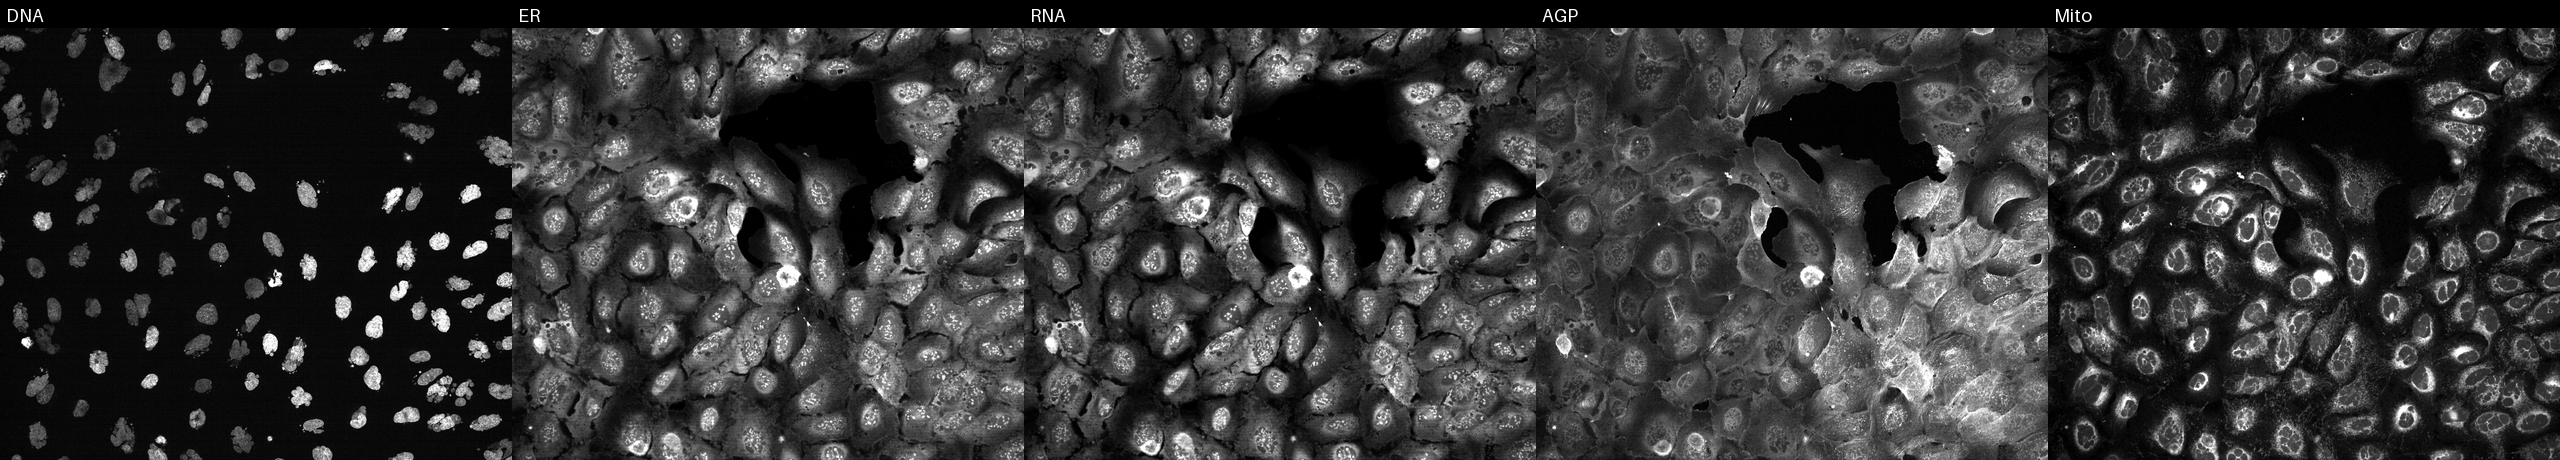
High-content fluorescence microscopy (Cell Painting). Cell line: U2OS. Perturbation: exposed to the positive-control compound AMG900. The five panels, left to right, show DNA, ER, RNA, AGP, and Mito. Source 13, plate CP-CC9-R3-02, well B01.